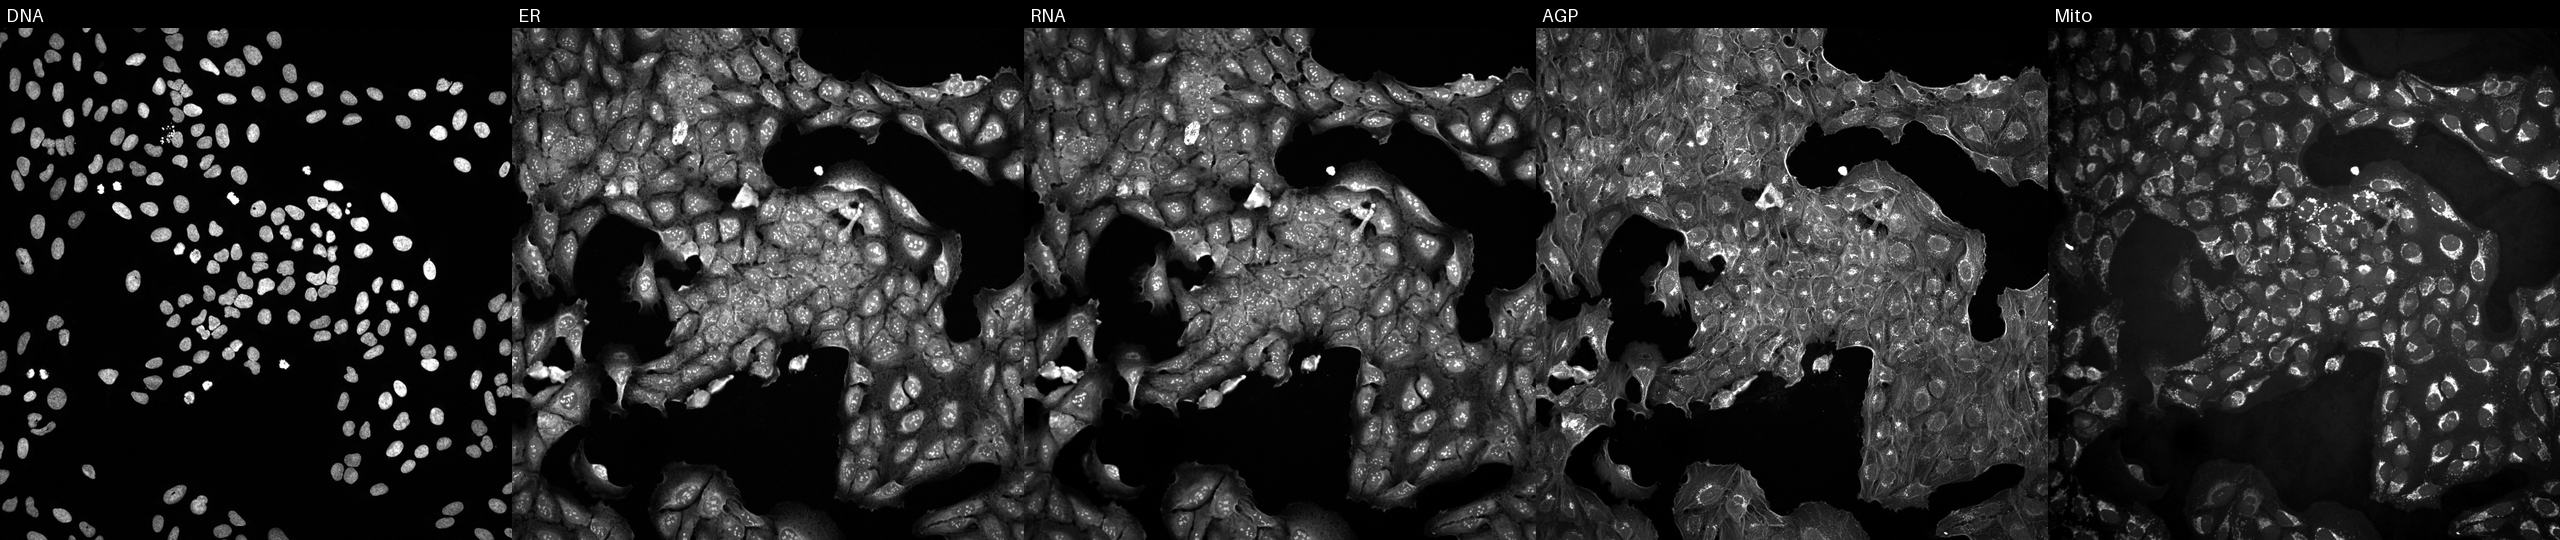
JUMP Cell Painting — COMPOUND plate. U2OS cells in an empty control well (no perturbation) (JUMP id JCP2022_999999). The five panels, left to right, show DNA (nuclei); ER (endoplasmic reticulum); RNA (nucleoli and cytoplasmic RNA); AGP (actin cytoskeleton, Golgi, and plasma membrane); Mito (mitochondria). Source 10, plate Dest210531-152149, well O03.